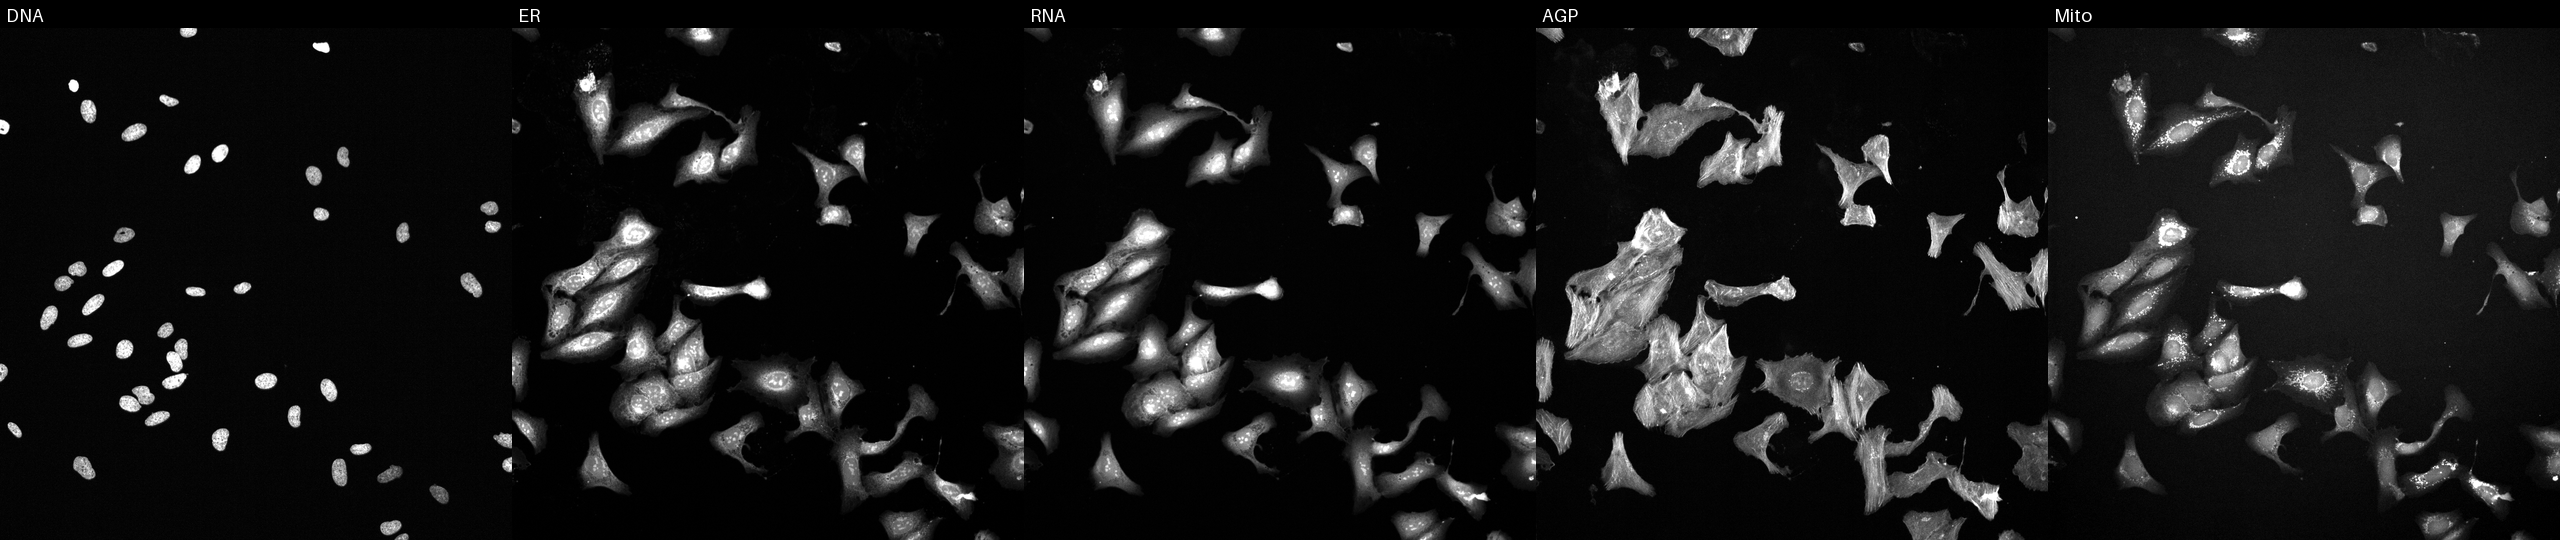
U2OS cells, Cell Painting assay, treated with a small-molecule compound (InChIKey MAASHDQFQDDECQ-UHFFFAOYSA-N) [SMILES: O=C1C(SCCO)=C(SCCO)C(=O)c2ccccc21] (JUMP id JCP2022_052804). From left to right: DNA, ER, RNA, AGP, and Mito. Each panel is percentile-stretched 16-bit fluorescence. Source 6, plate 110000293093, well C19.